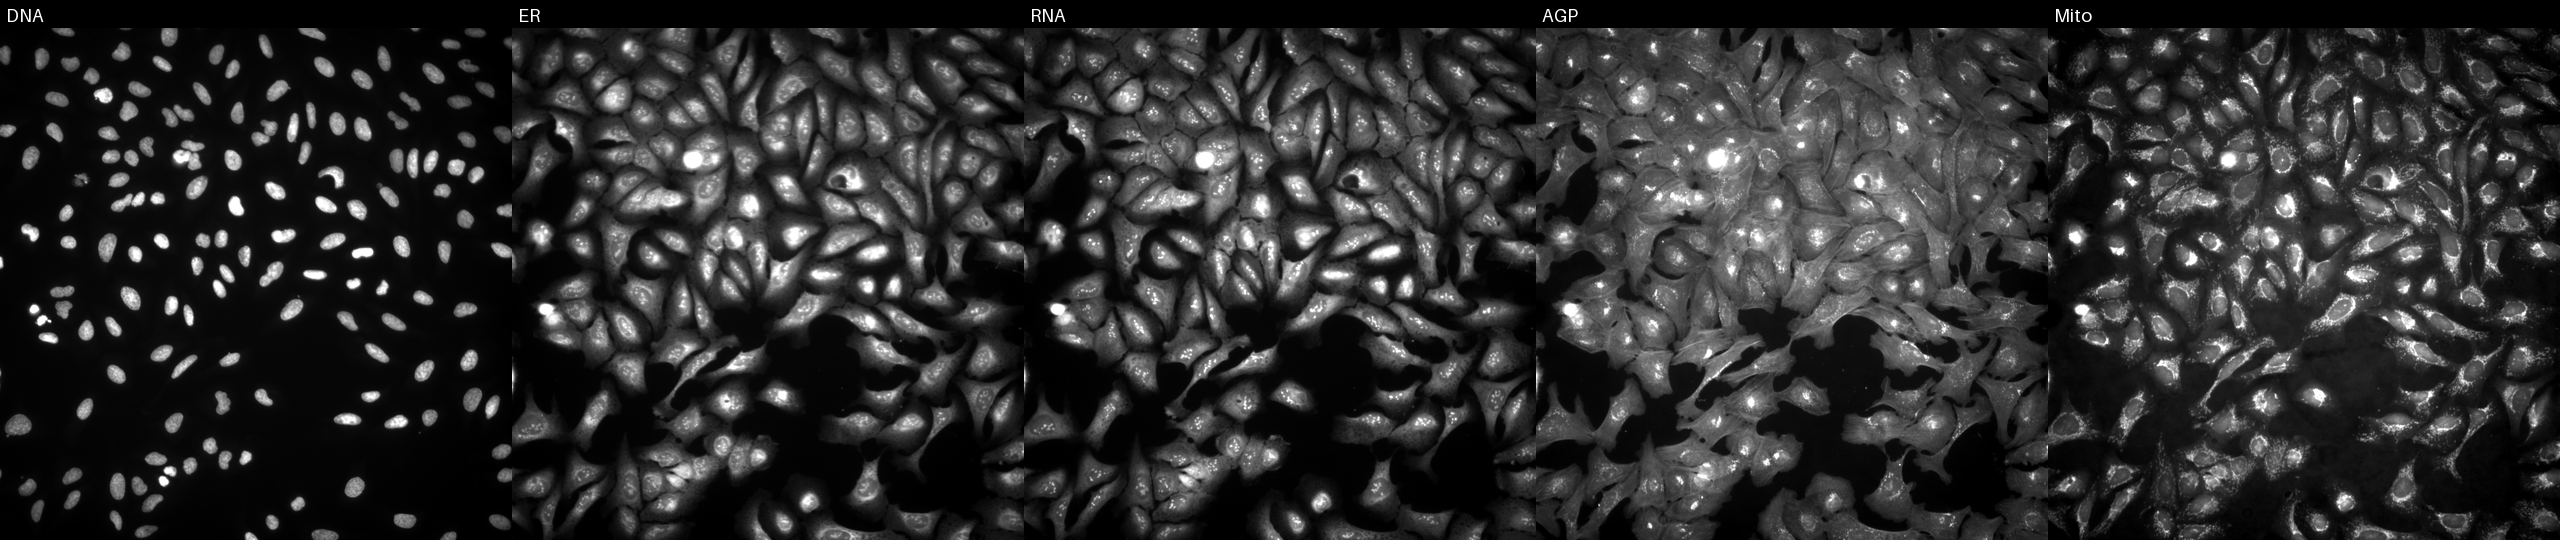
Five-channel Cell Painting image of U2OS cells transduced with an ORF construct for FDX2. Channels (left→right): Hoechst 33342, concanavalin A, SYTO 14, phalloidin and WGA, MitoTracker. Source 4, plate BR00123509, well D13.